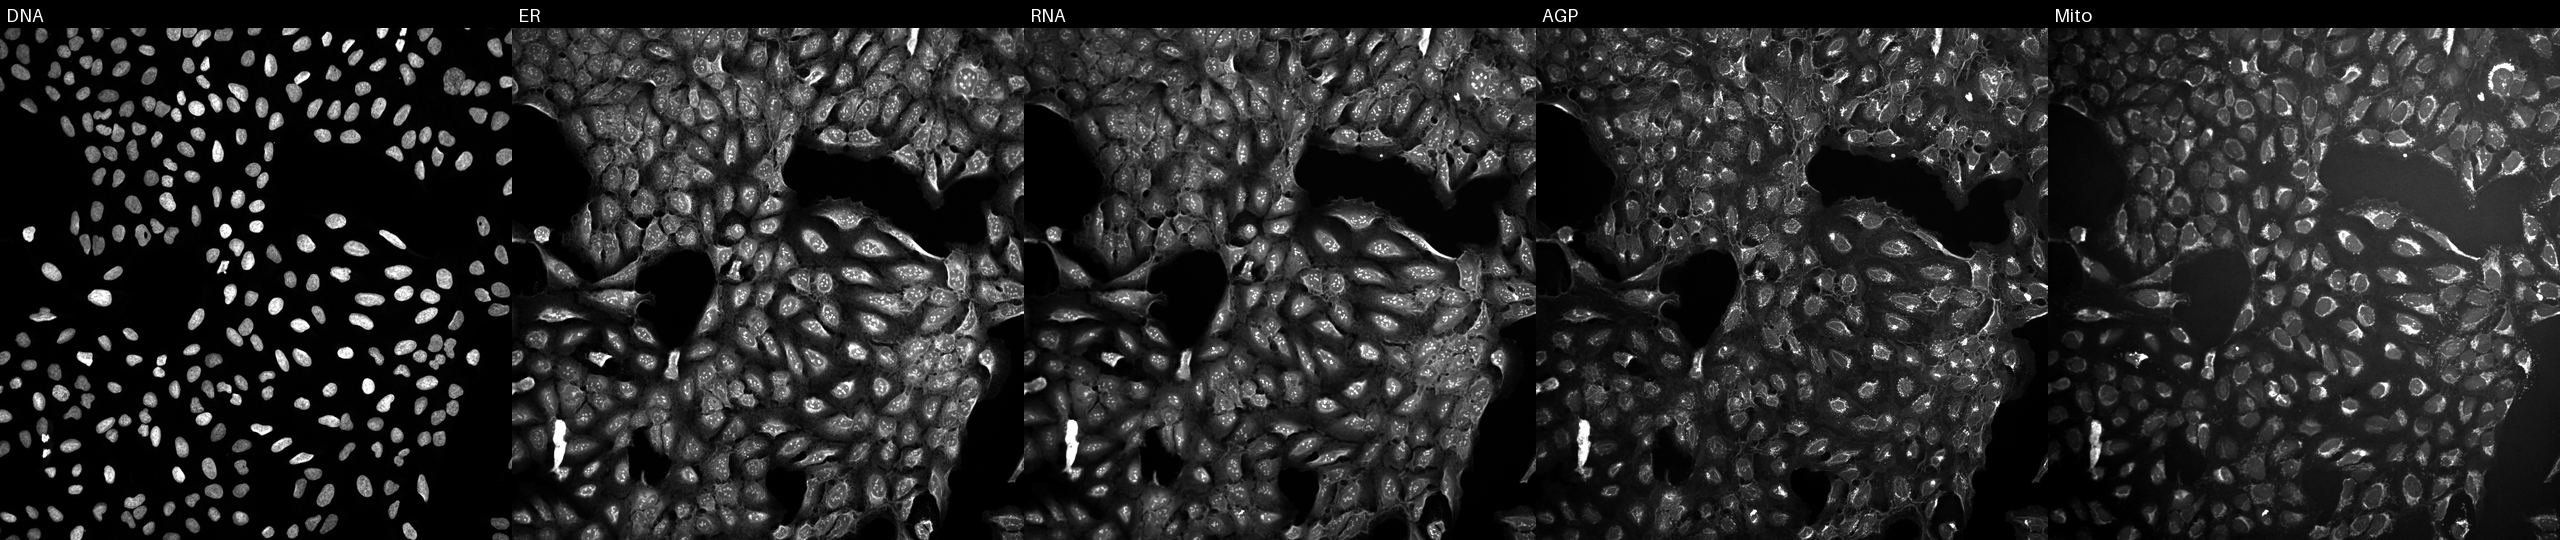
JUMP Cell Painting — TARGET2 plate. U2OS cells exposed to a small-molecule compound (InChIKey JZFPYUNJRRFVQU-UHFFFAOYSA-N). Panels show, left to right, DNA (nuclei); ER (endoplasmic reticulum); RNA (nucleoli and cytoplasmic RNA); AGP (actin cytoskeleton, Golgi, and plasma membrane); Mito (mitochondria). Source 10, plate Dest210803-153958, well P22.